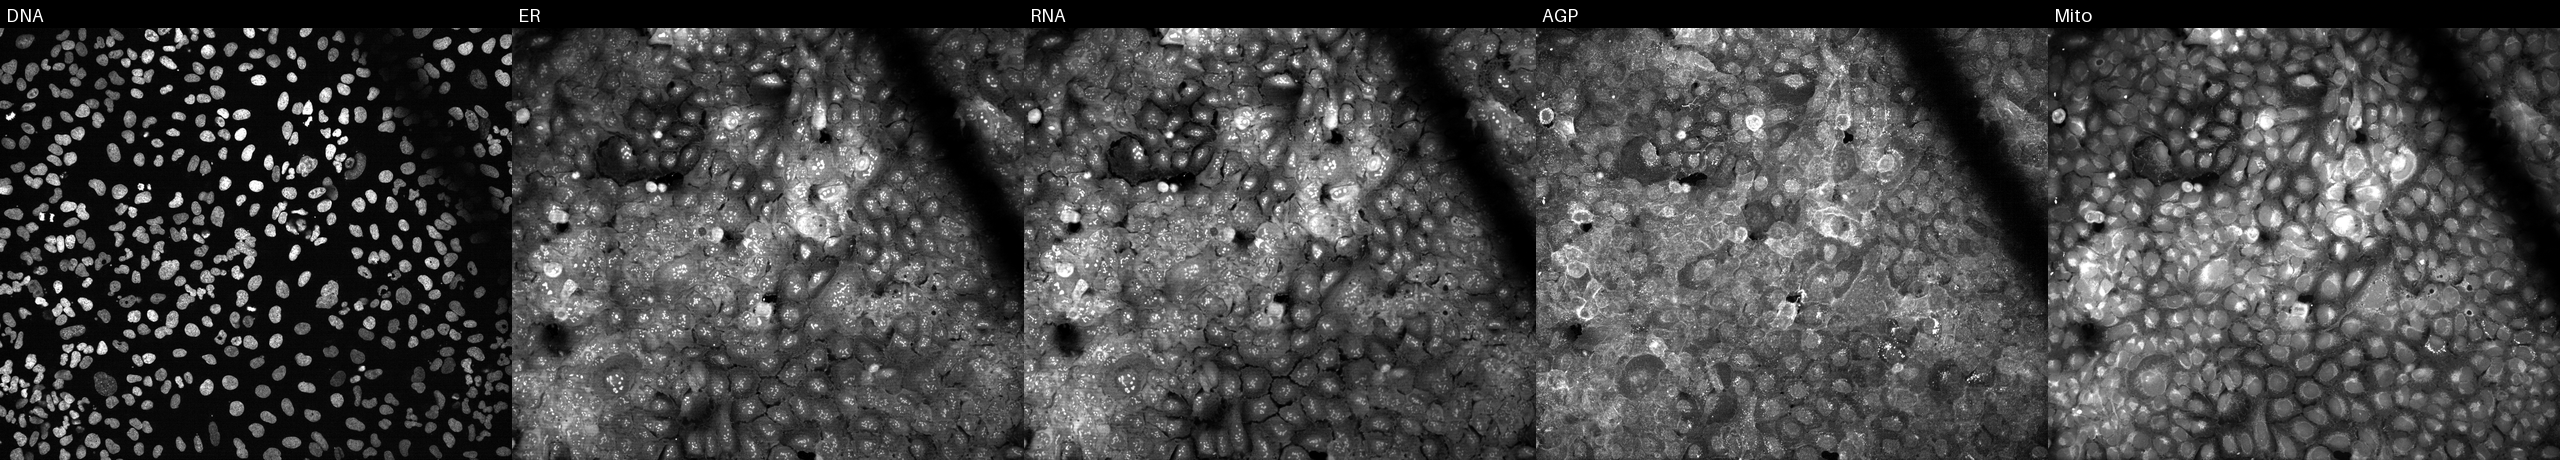
Five-channel Cell Painting image of U2OS cells with LALBA knocked out by CRISPR (JUMP id JCP2022_803769). The five panels, left to right, show Hoechst 33342, concanavalin A, SYTO 14, phalloidin and WGA, MitoTracker. Source 13, plate CP-CC9-R1-01, well J15.